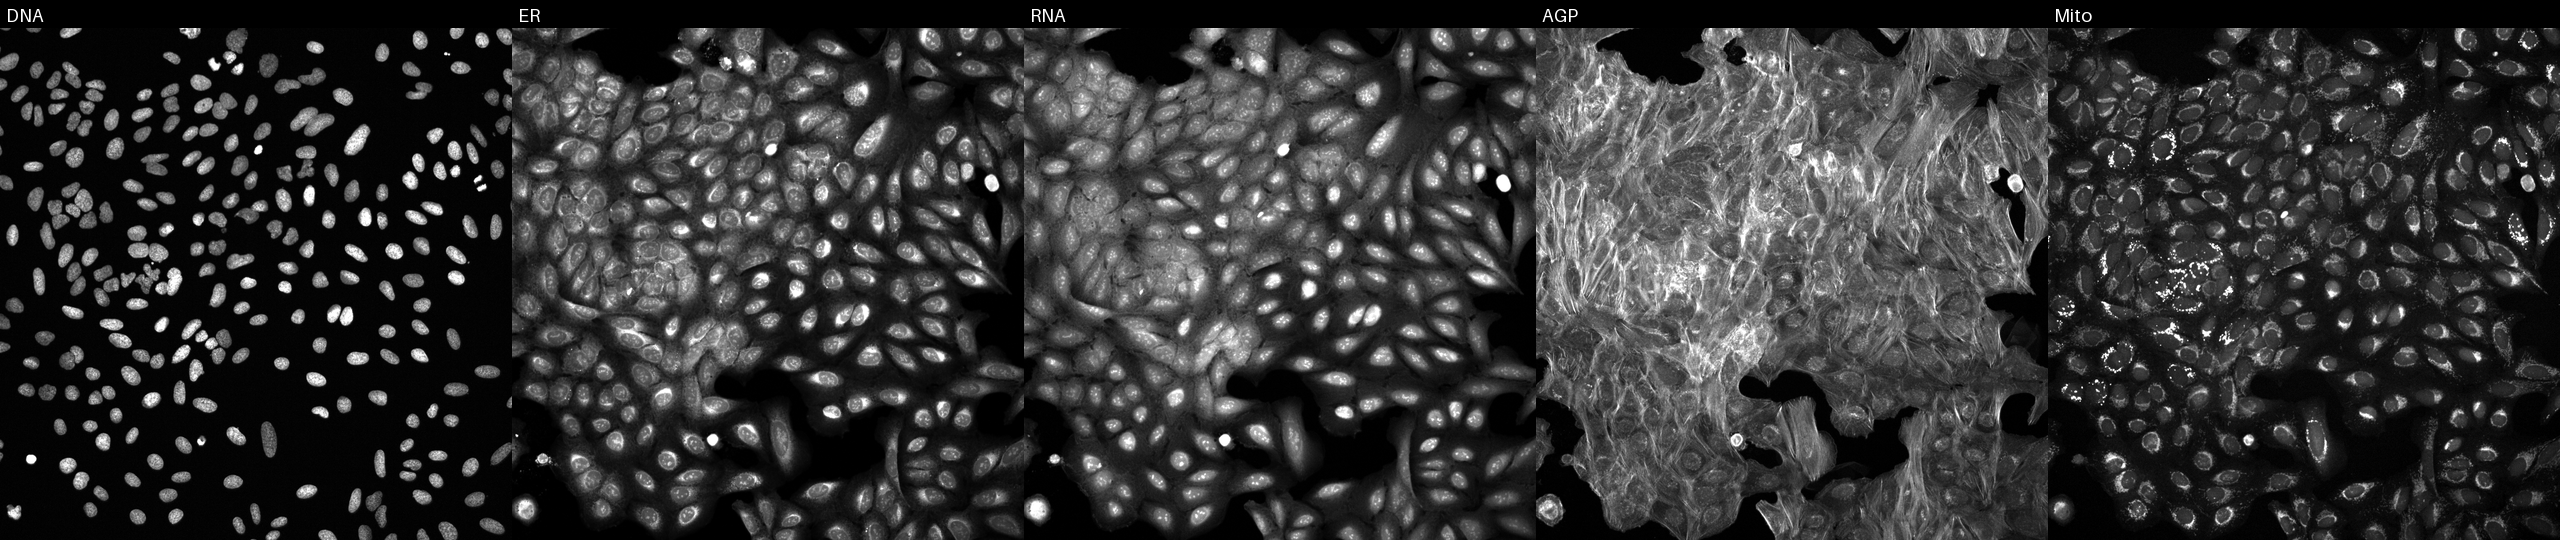
High-content fluorescence microscopy (Cell Painting). Cell line: U2OS. Perturbation: exposed to a small-molecule compound (JUMP id JCP2022_049224). The five panels, left to right, show Hoechst 33342, concanavalin A, SYTO 14, phalloidin and WGA, MitoTracker.